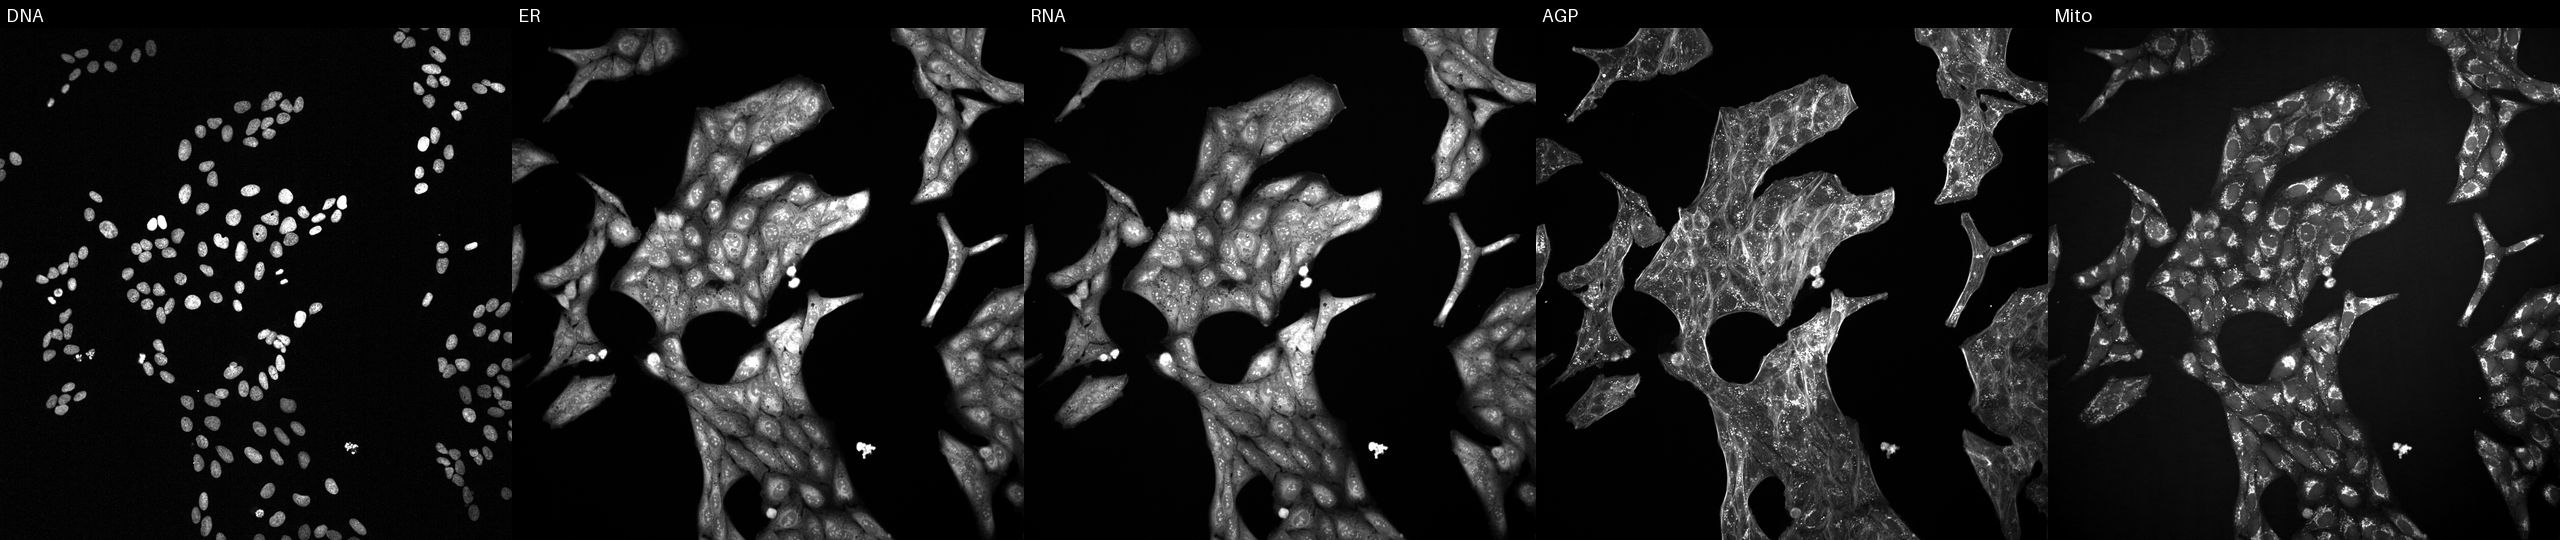
Five-channel Cell Painting image of U2OS cells treated with a small-molecule compound (InChIKey VHHVPDKNKPNKHY-UHFFFAOYSA-N). The five panels, left to right, show DNA, ER, RNA, AGP, and Mito. Source 2, plate 1053600674, well G24.